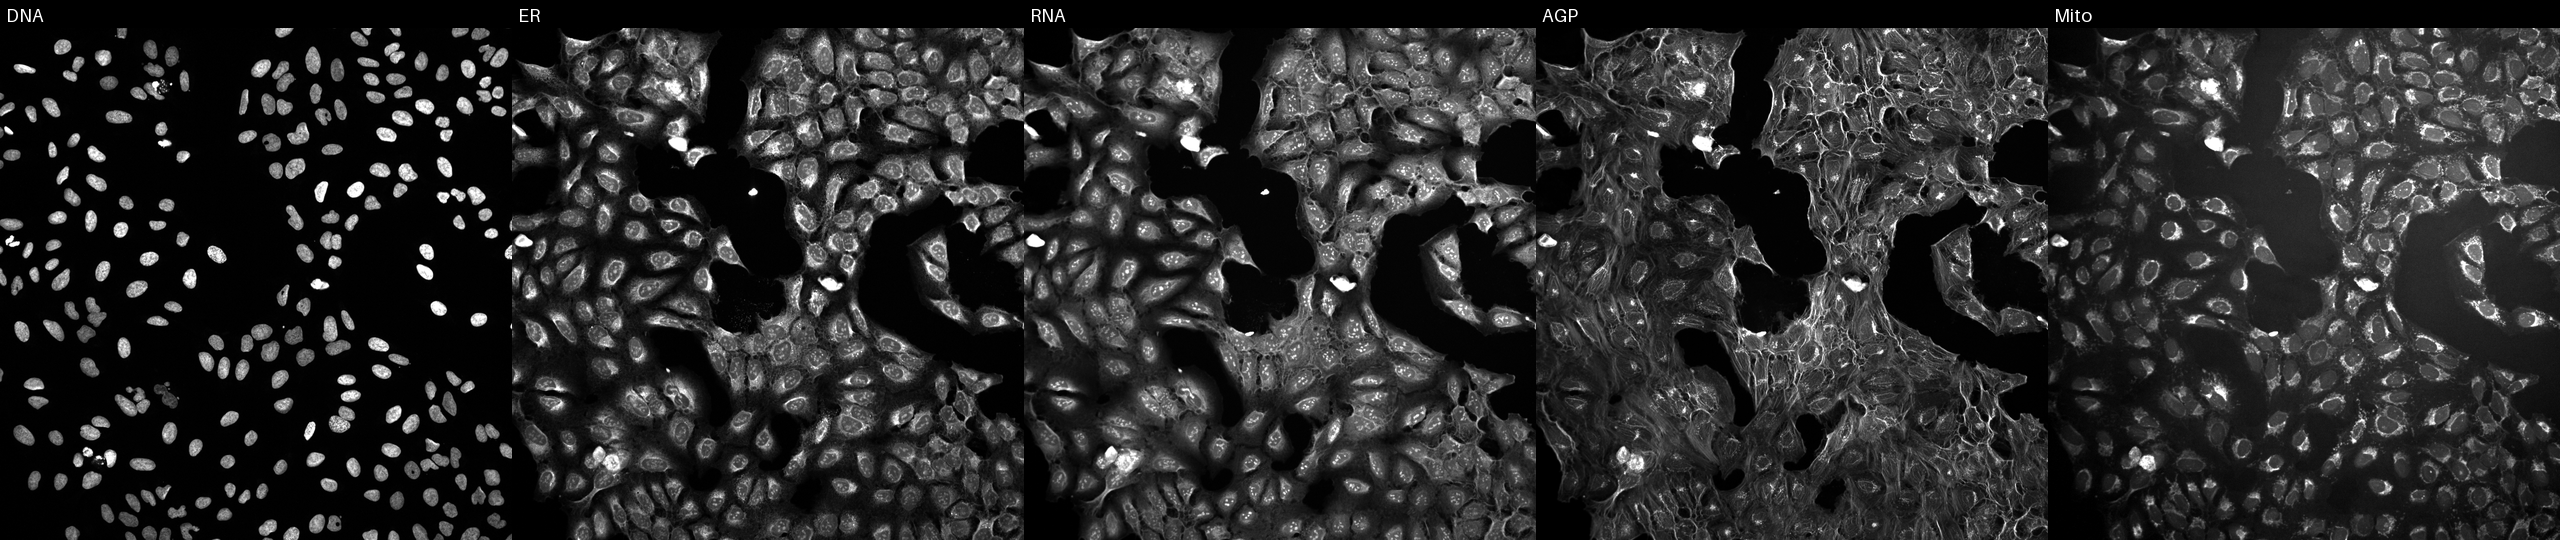
From left to right: Hoechst 33342, concanavalin A, SYTO 14, phalloidin and WGA, MitoTracker. U2OS osteosarcoma cells in an empty control well (no perturbation) (JUMP id JCP2022_999999). Cell Painting assay, JUMP-CP dataset. Source 10, plate Dest210531-152324, well P06.